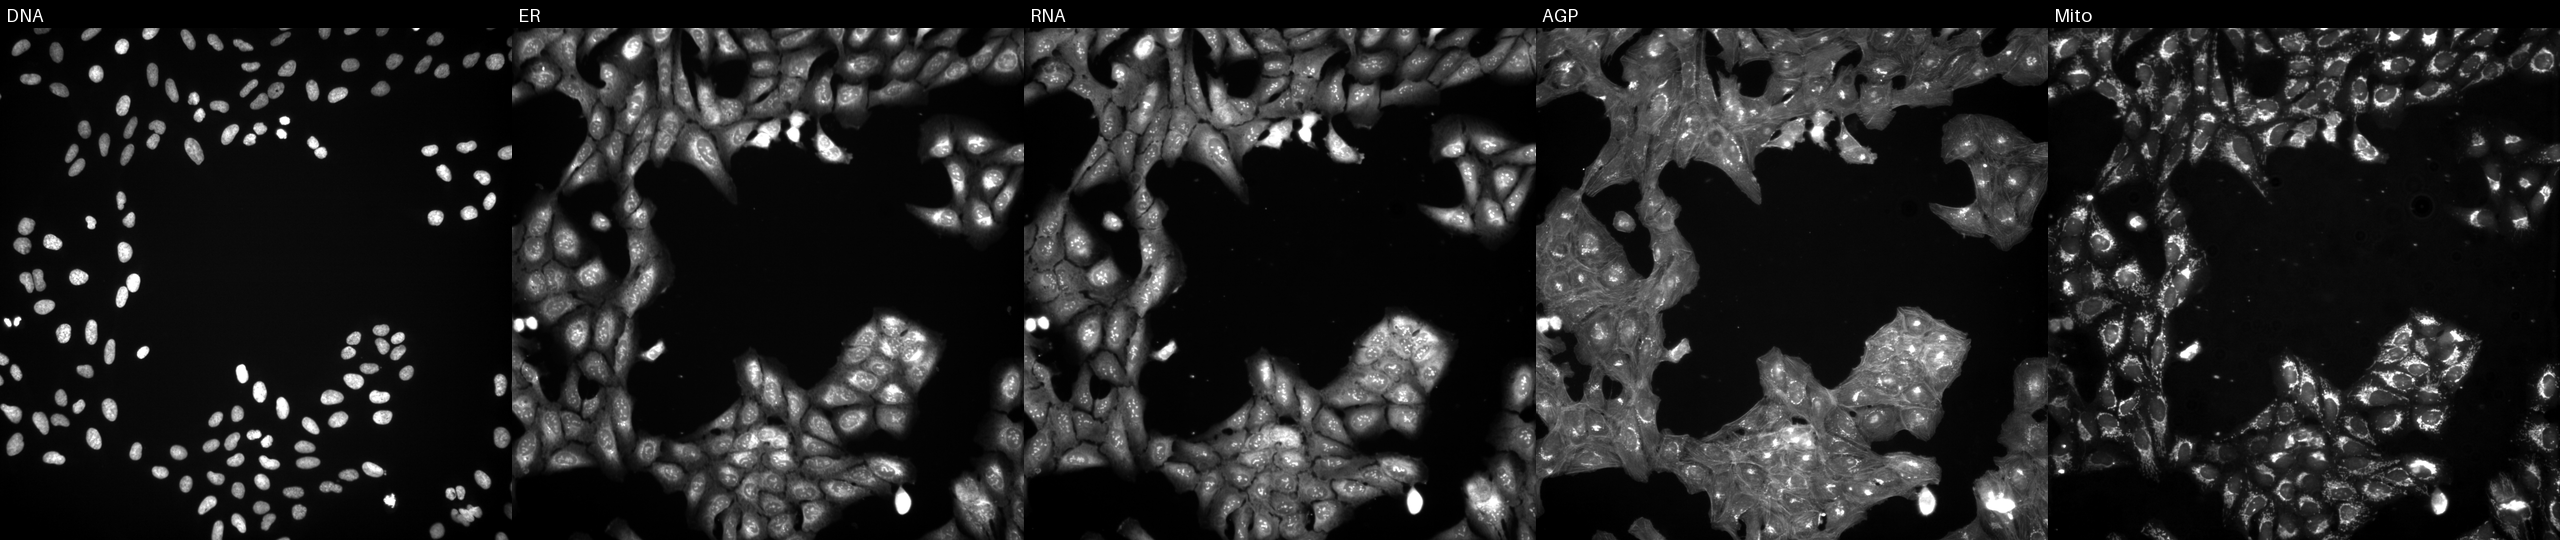
Panels show, left to right, DNA (nuclei); ER (endoplasmic reticulum); RNA (nucleoli and cytoplasmic RNA); AGP (actin cytoskeleton, Golgi, and plasma membrane); Mito (mitochondria). U2OS osteosarcoma cells exposed to a small-molecule compound (InChIKey LGEQQWMQCRIYKG-UHFFFAOYSA-N). Cell Painting assay, JUMP-CP dataset.